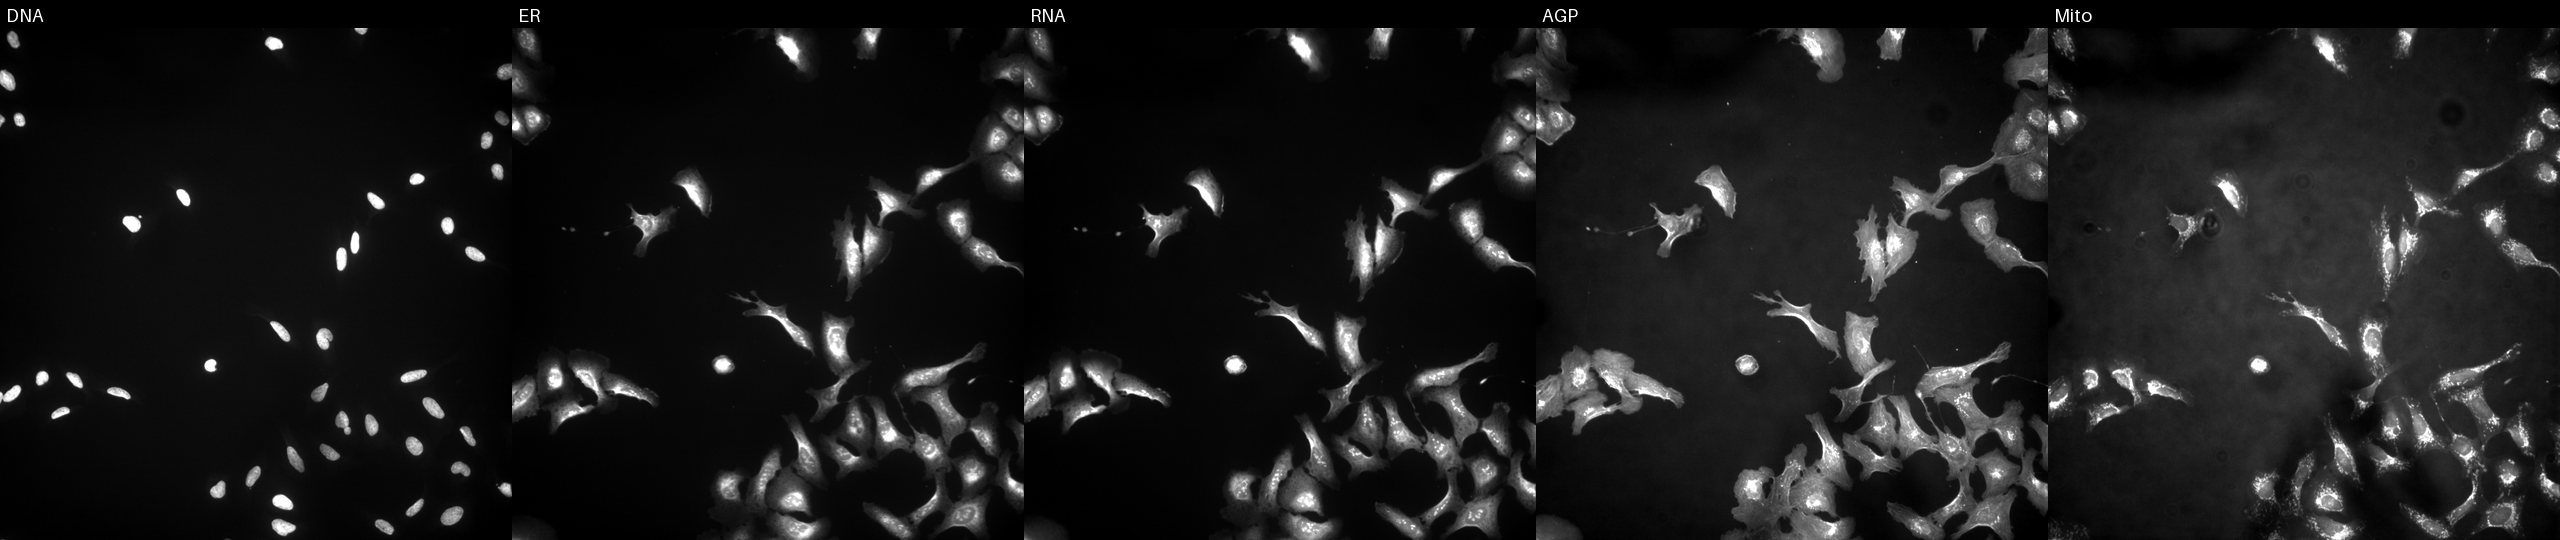
This image strip shows the five Cell Painting channels for a single field of U2OS cells expressing LacZ (ORF negative control). Panels show, left to right, DNA (nuclei); ER (endoplasmic reticulum); RNA (nucleoli and cytoplasmic RNA); AGP (actin cytoskeleton, Golgi, and plasma membrane); Mito (mitochondria).